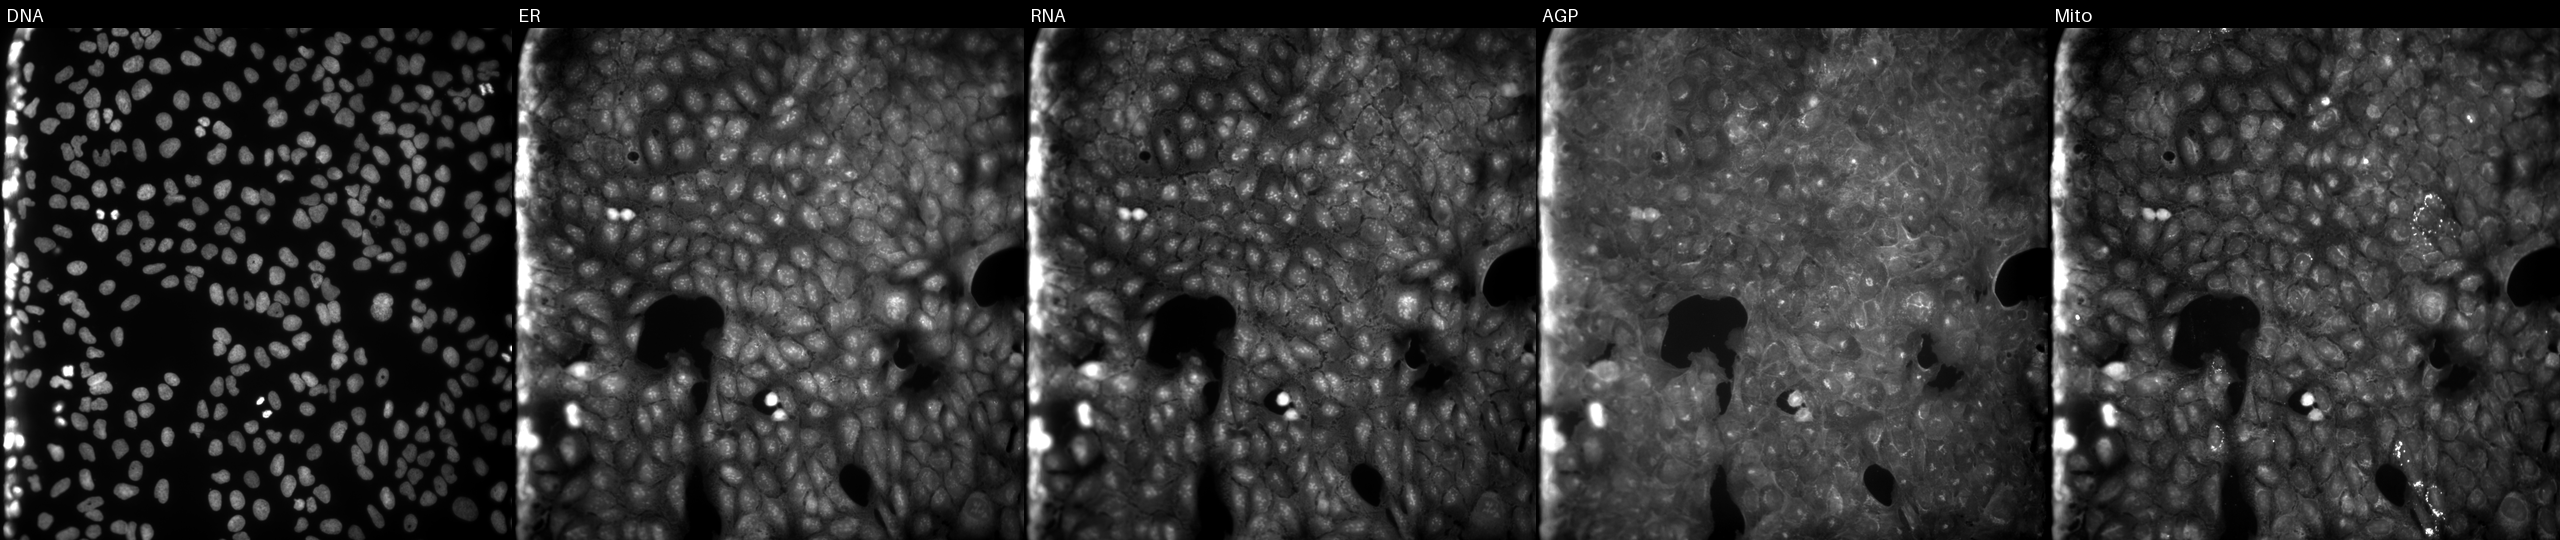
High-content fluorescence microscopy (Cell Painting). Cell line: U2OS. Perturbation: exposed to DMSO alone as a negative control. Panels show, left to right, DNA, ER, RNA, AGP, and Mito. Source 9, plate GR00003381, well O02.